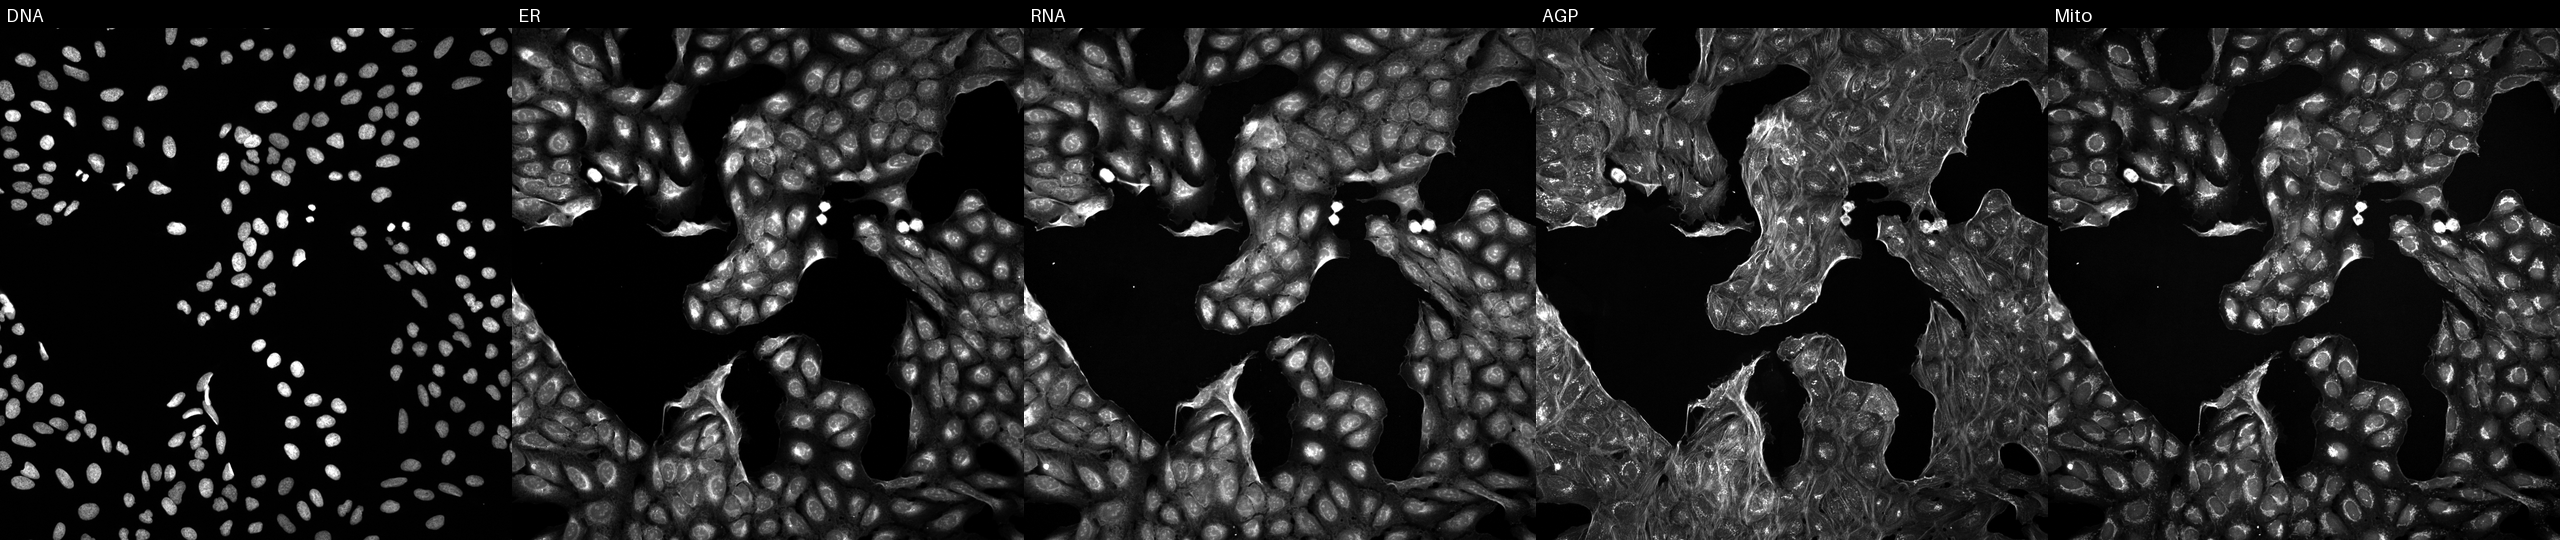
High-content fluorescence microscopy (Cell Painting). Cell line: U2OS. Perturbation: exposed to the positive-control compound aloxistatin. Panels show, left to right, Hoechst 33342, concanavalin A, SYTO 14, phalloidin and WGA, MitoTracker.